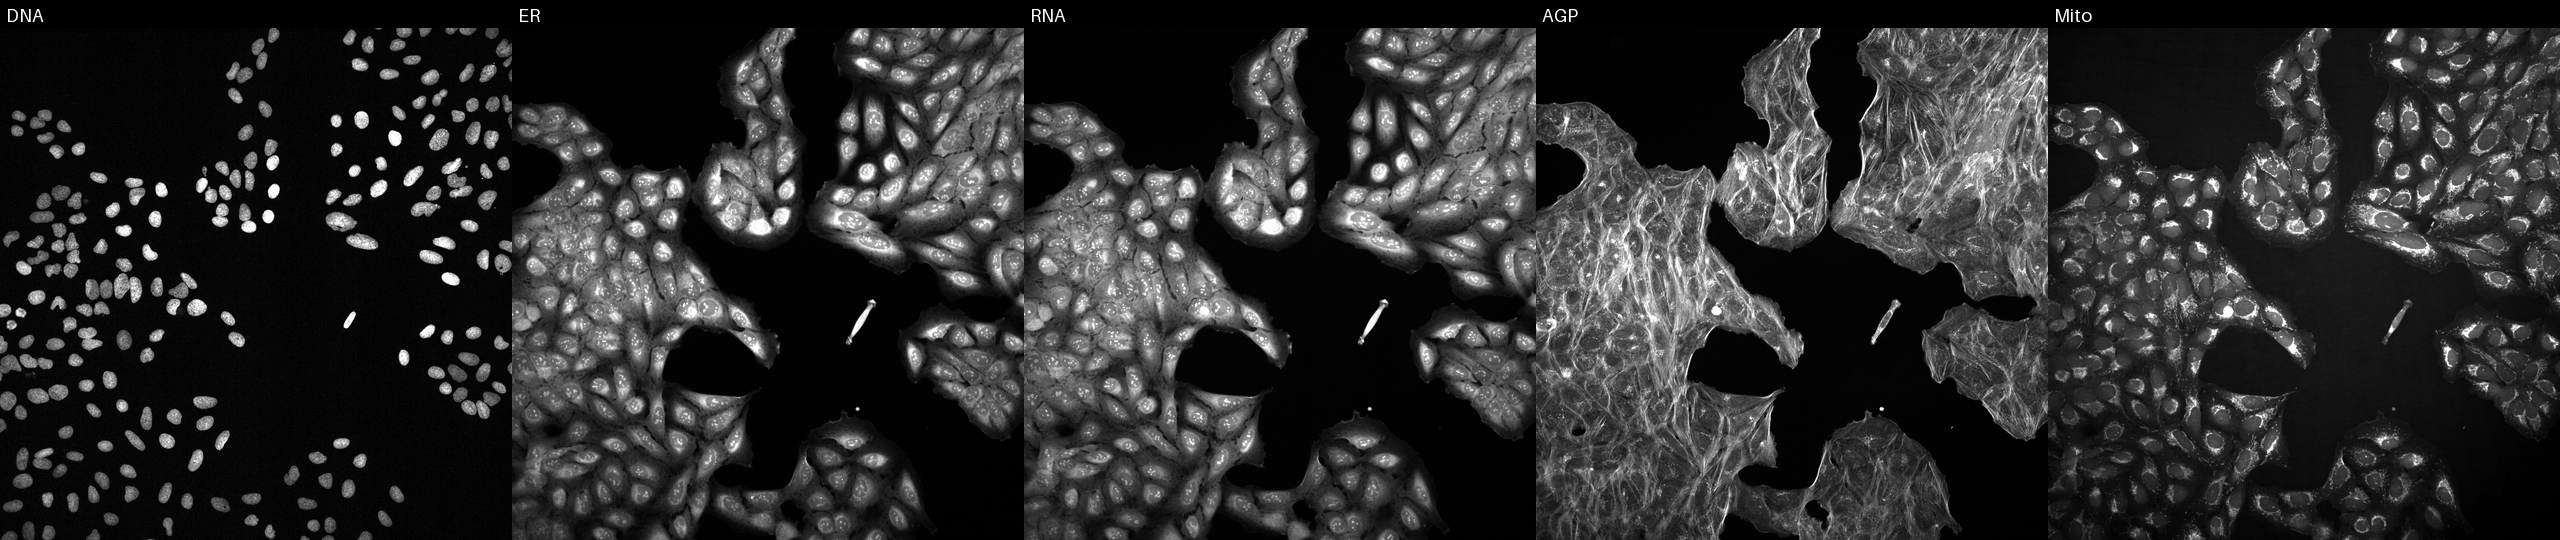
U2OS cells, Cell Painting assay, with an unidentified perturbation (not annotated in JUMP metadata). From left to right: DNA, ER, RNA, AGP, and Mito. Each panel is percentile-stretched 16-bit fluorescence. Source 2, plate 1053601756, well P11.